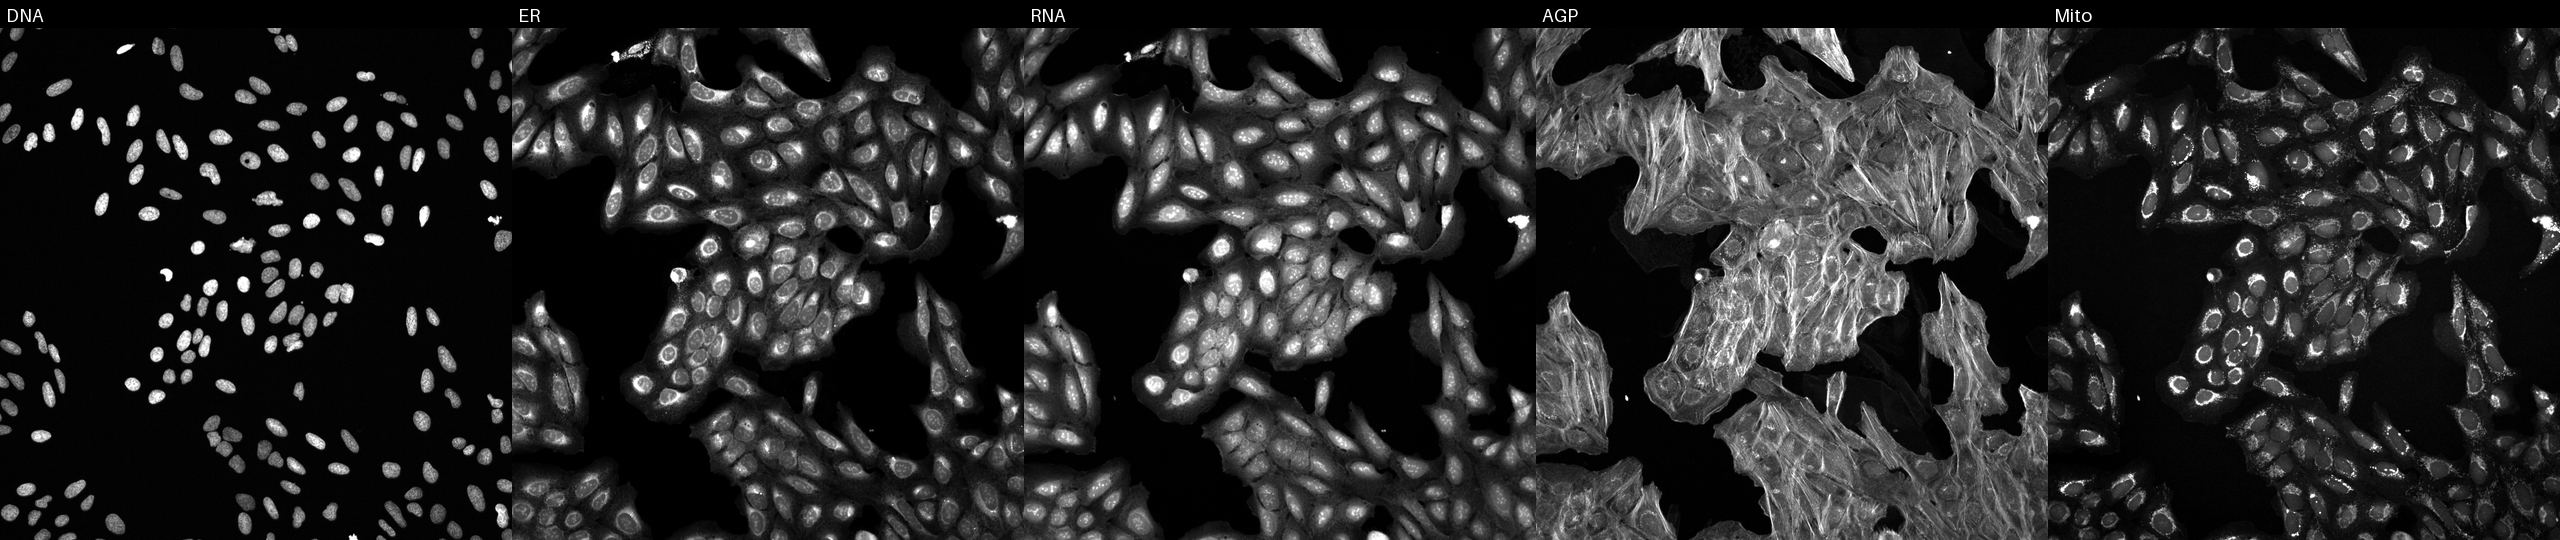
Five-channel Cell Painting image of U2OS cells treated with a small-molecule compound (InChIKey FHQSROSCGHJHNF-UHFFFAOYSA-N). Channels (left→right): Hoechst 33342, concanavalin A, SYTO 14, phalloidin and WGA, MitoTracker. Source 6, plate 110000293083, well I18.